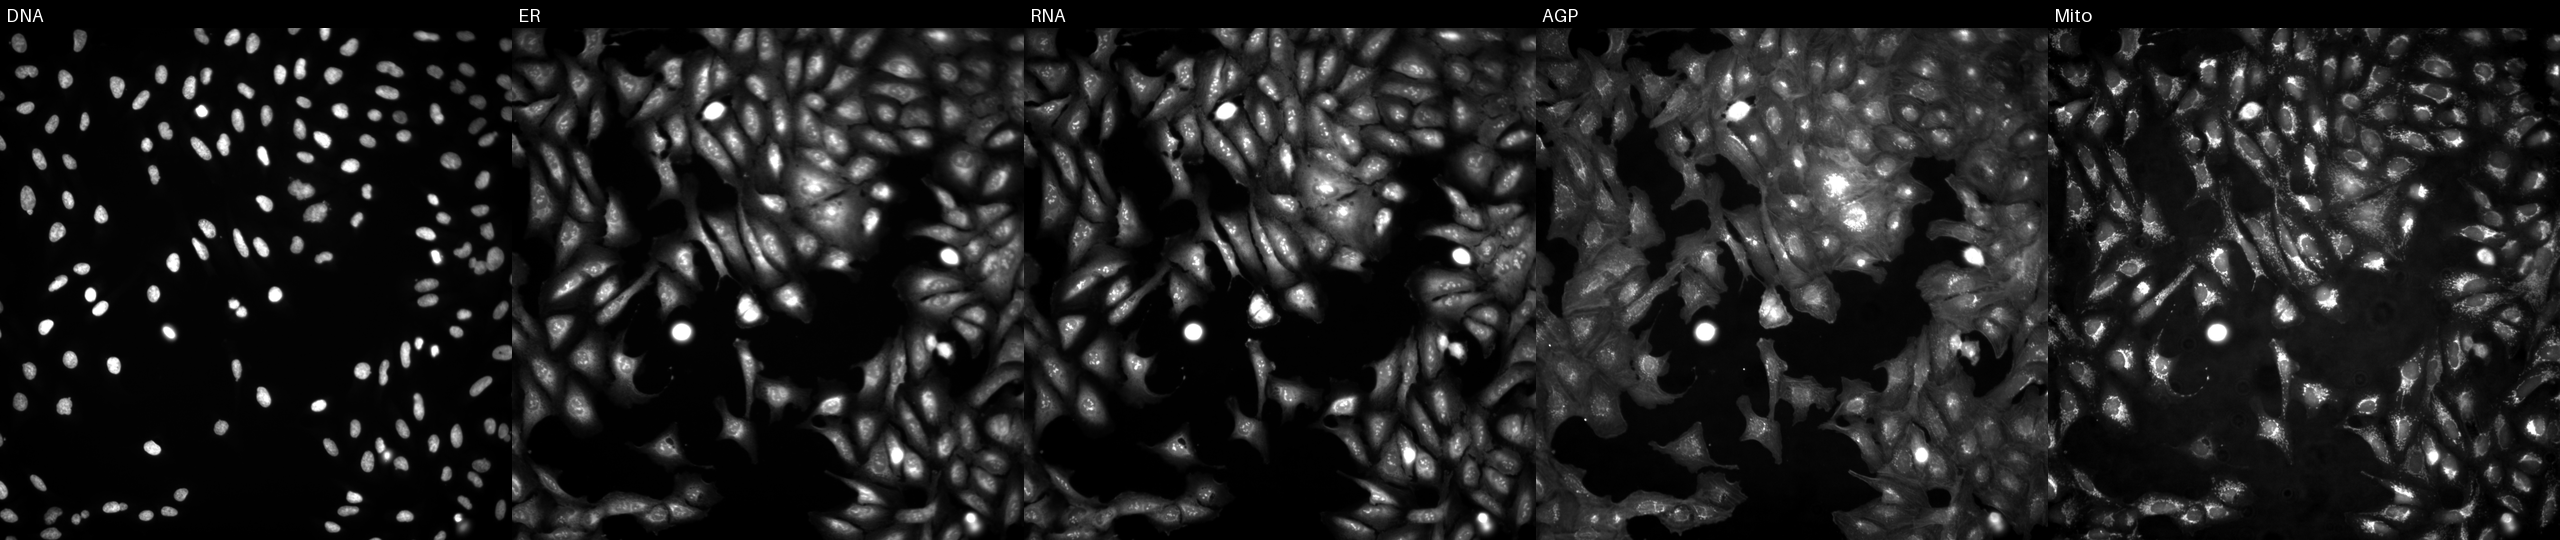
JUMP Cell Painting — ORF plate. U2OS cells in an empty control well (no perturbation) (JUMP id JCP2022_999999). From left to right: DNA, ER, RNA, AGP, and Mito. Source 4, plate BR00124793, well F17.